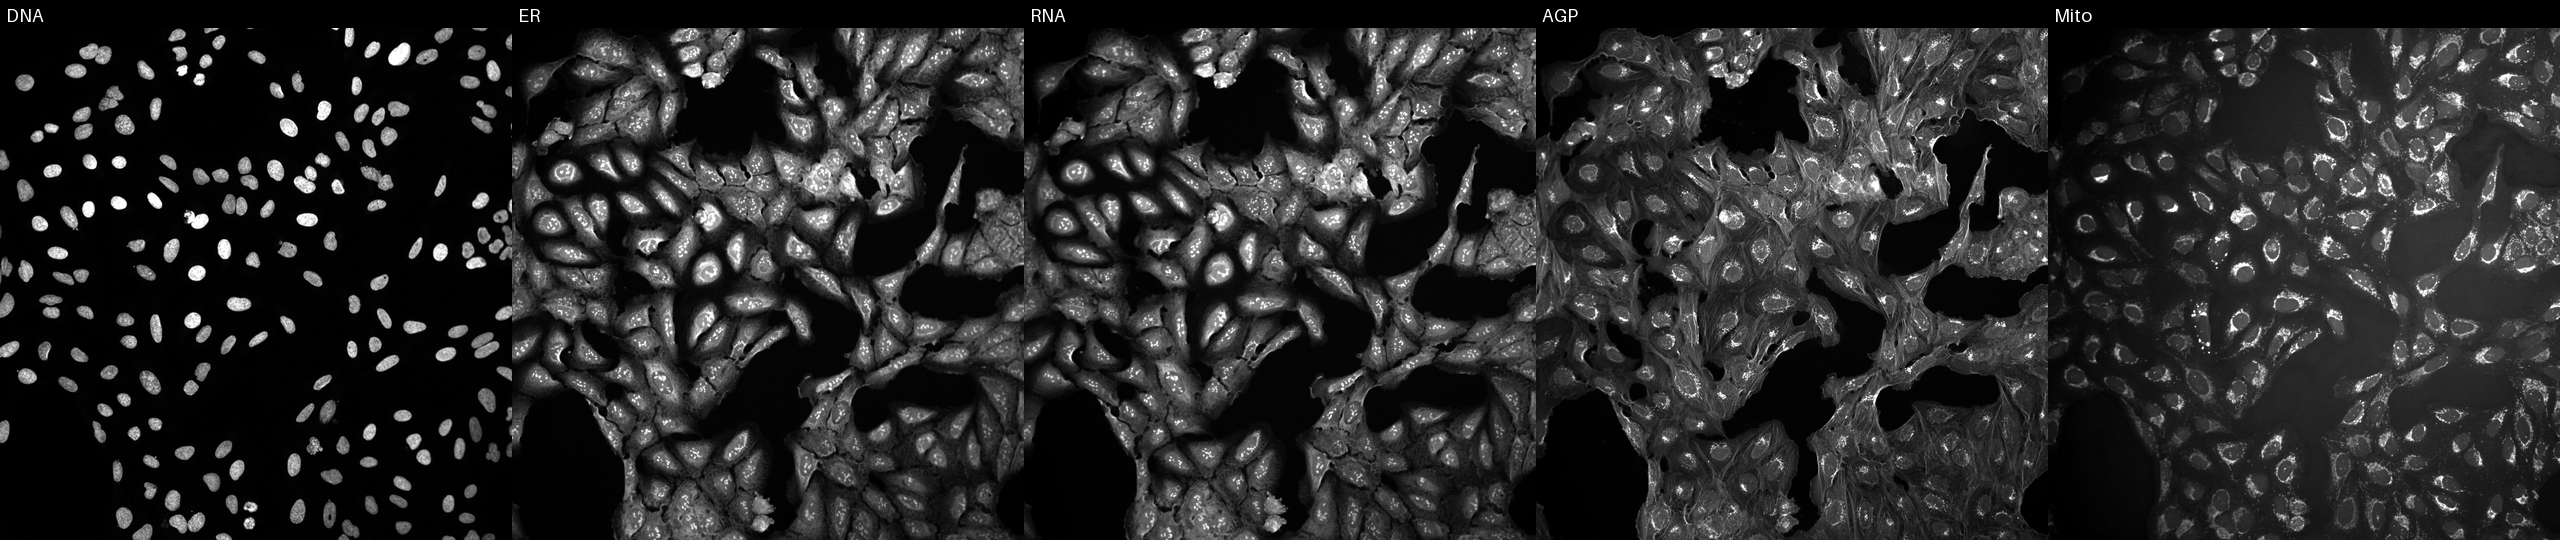
Panels show, left to right, DNA (nuclei); ER (endoplasmic reticulum); RNA (nucleoli and cytoplasmic RNA); AGP (actin cytoskeleton, Golgi, and plasma membrane); Mito (mitochondria). U2OS osteosarcoma cells untreated (empty-well control). Cell Painting assay, JUMP-CP dataset. Source 10, plate Dest210531-152149, well N20.